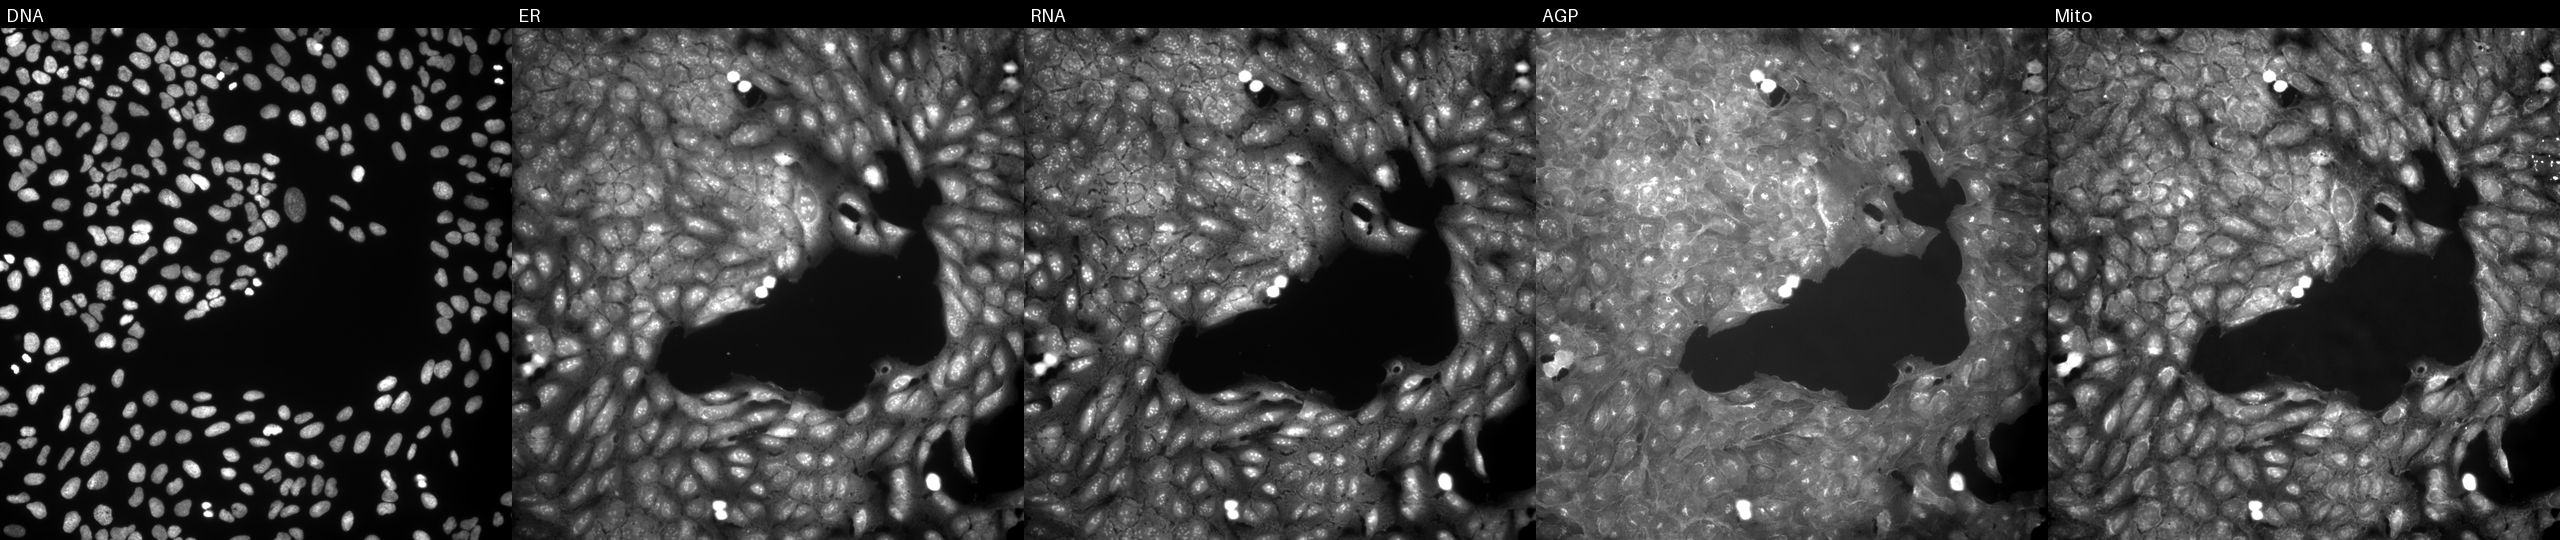
U2OS cells, Cell Painting assay, perturbed with a small-molecule compound. From left to right: Hoechst 33342, concanavalin A, SYTO 14, phalloidin and WGA, MitoTracker. Each panel is percentile-stretched 16-bit fluorescence.